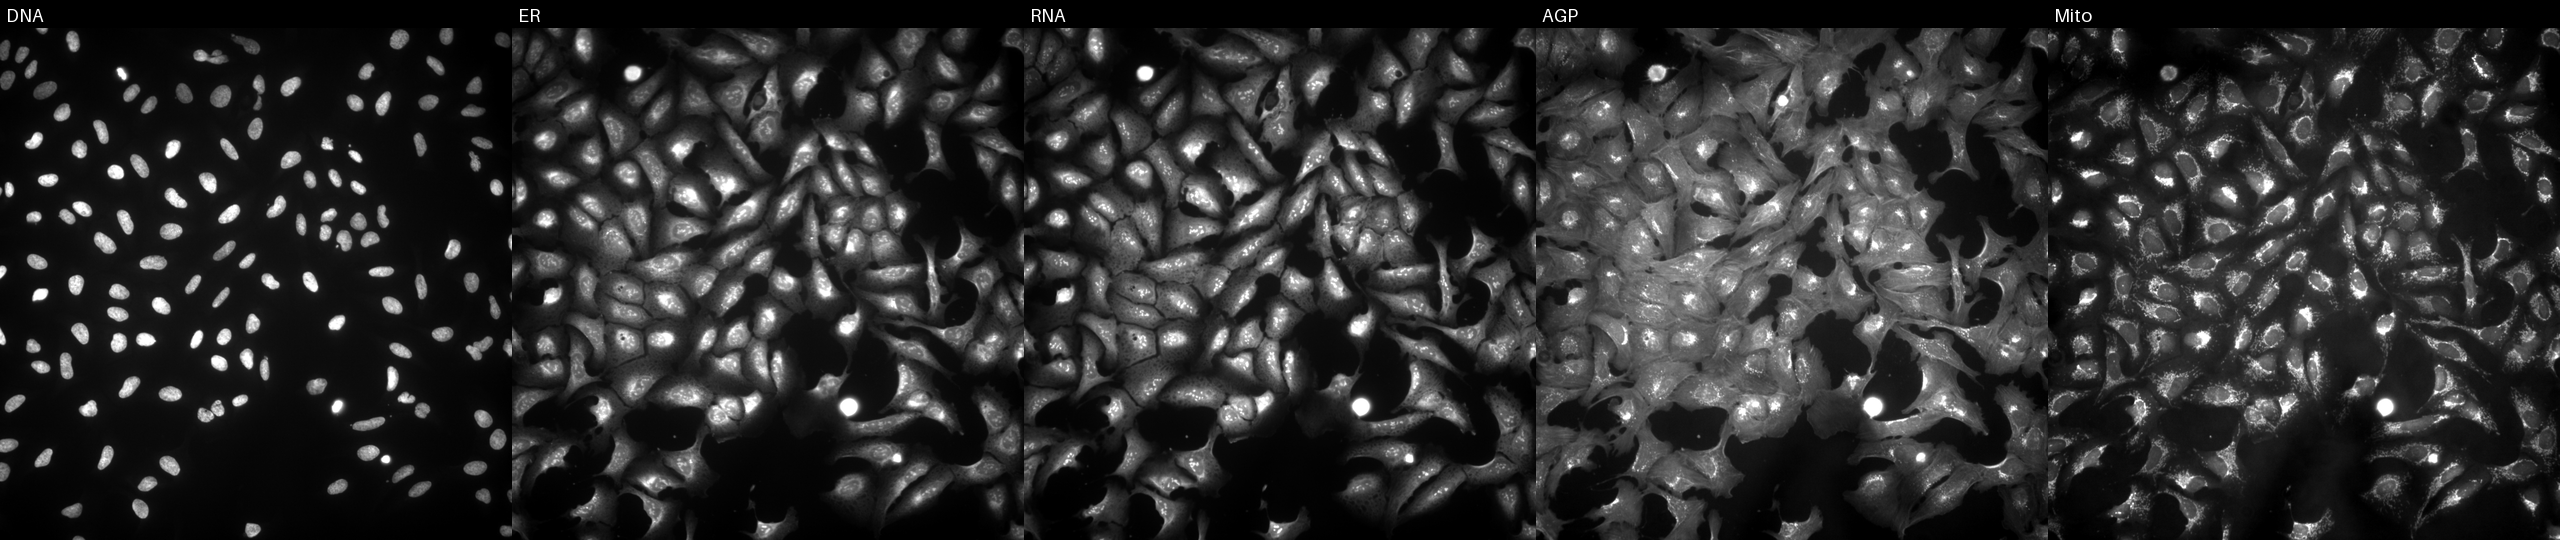
JUMP Cell Painting — ORF plate. U2OS cells transduced with an ORF construct for AK8 (JUMP id JCP2022_904764). The five panels, left to right, show Hoechst 33342, concanavalin A, SYTO 14, phalloidin and WGA, MitoTracker. Source 4, plate BR00123506, well D11.